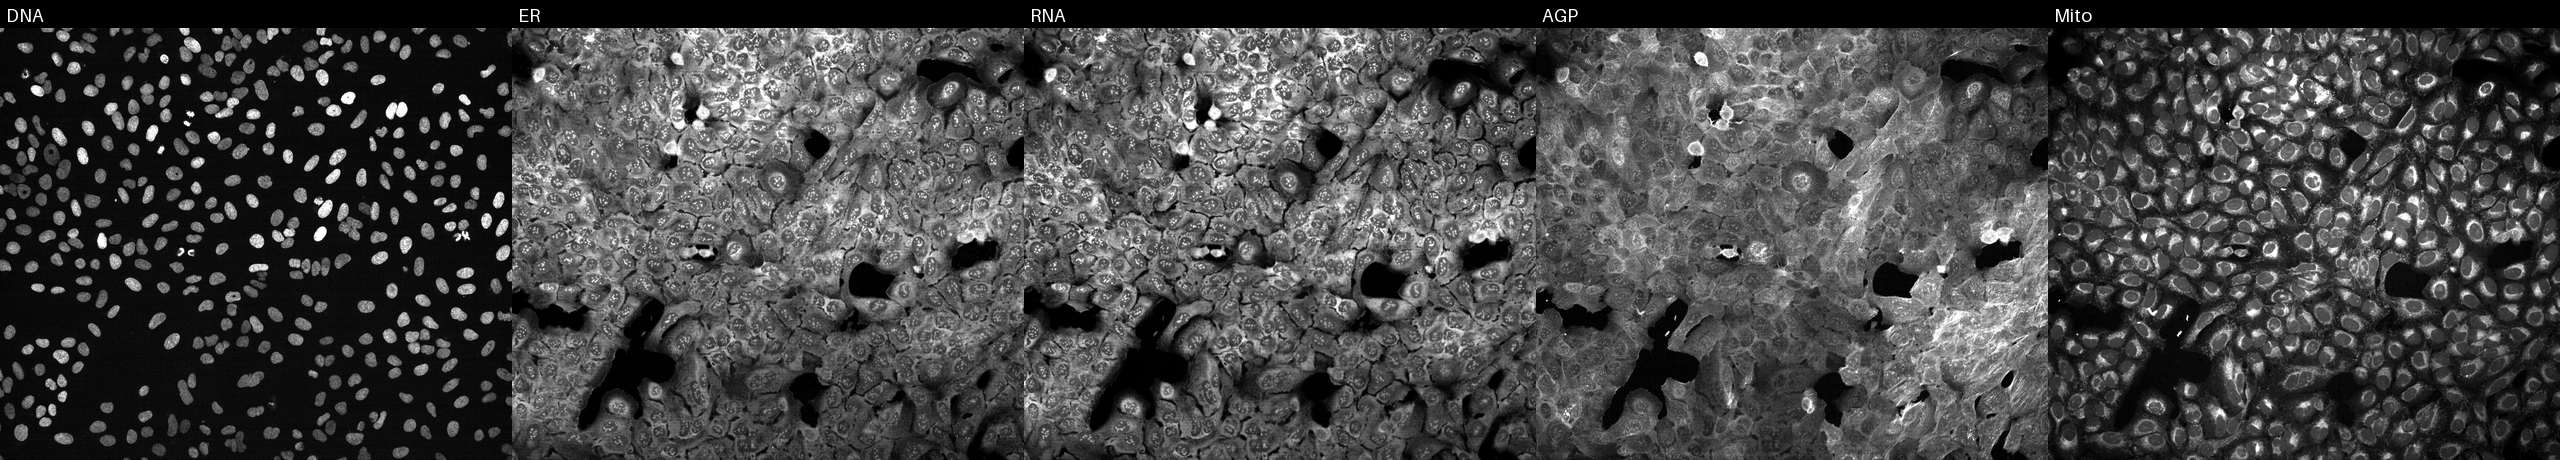
This image strip shows the five Cell Painting channels for a single field of U2OS cells following CRISPR knockout of MGMT. Panels show, left to right, Hoechst 33342, concanavalin A, SYTO 14, phalloidin and WGA, MitoTracker.